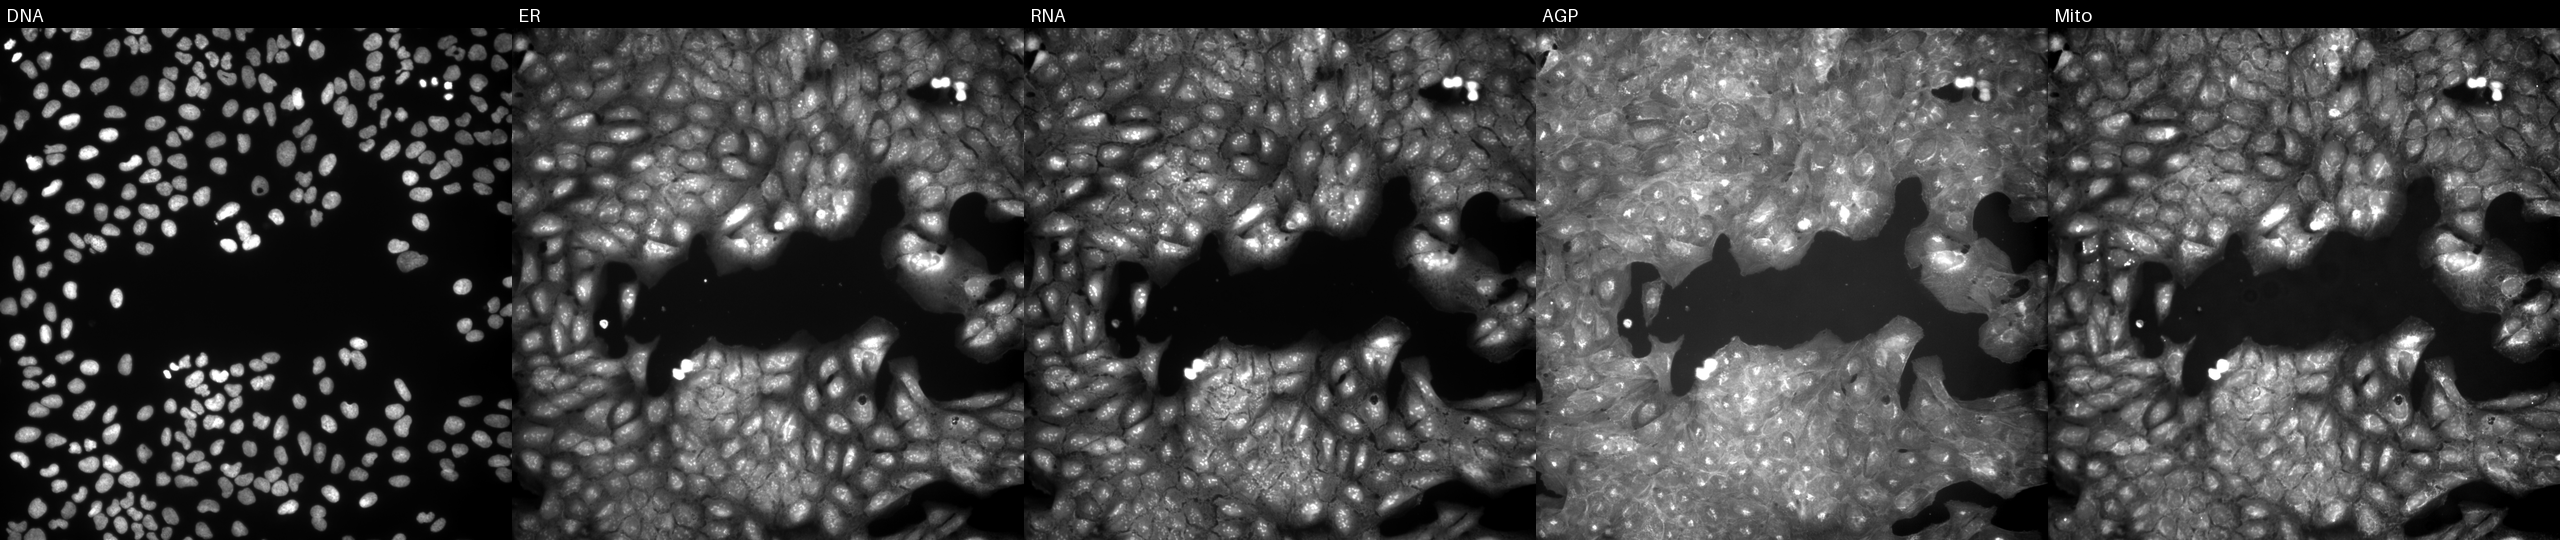
The five panels, left to right, show DNA, ER, RNA, AGP, and Mito. U2OS osteosarcoma cells exposed to a small-molecule compound (InChIKey WLGDEQDNCRILHR-UHFFFAOYSA-N) (JUMP id JCP2022_099508). Cell Painting assay, JUMP-CP dataset. Source 9, plate GR00003382, well G36.